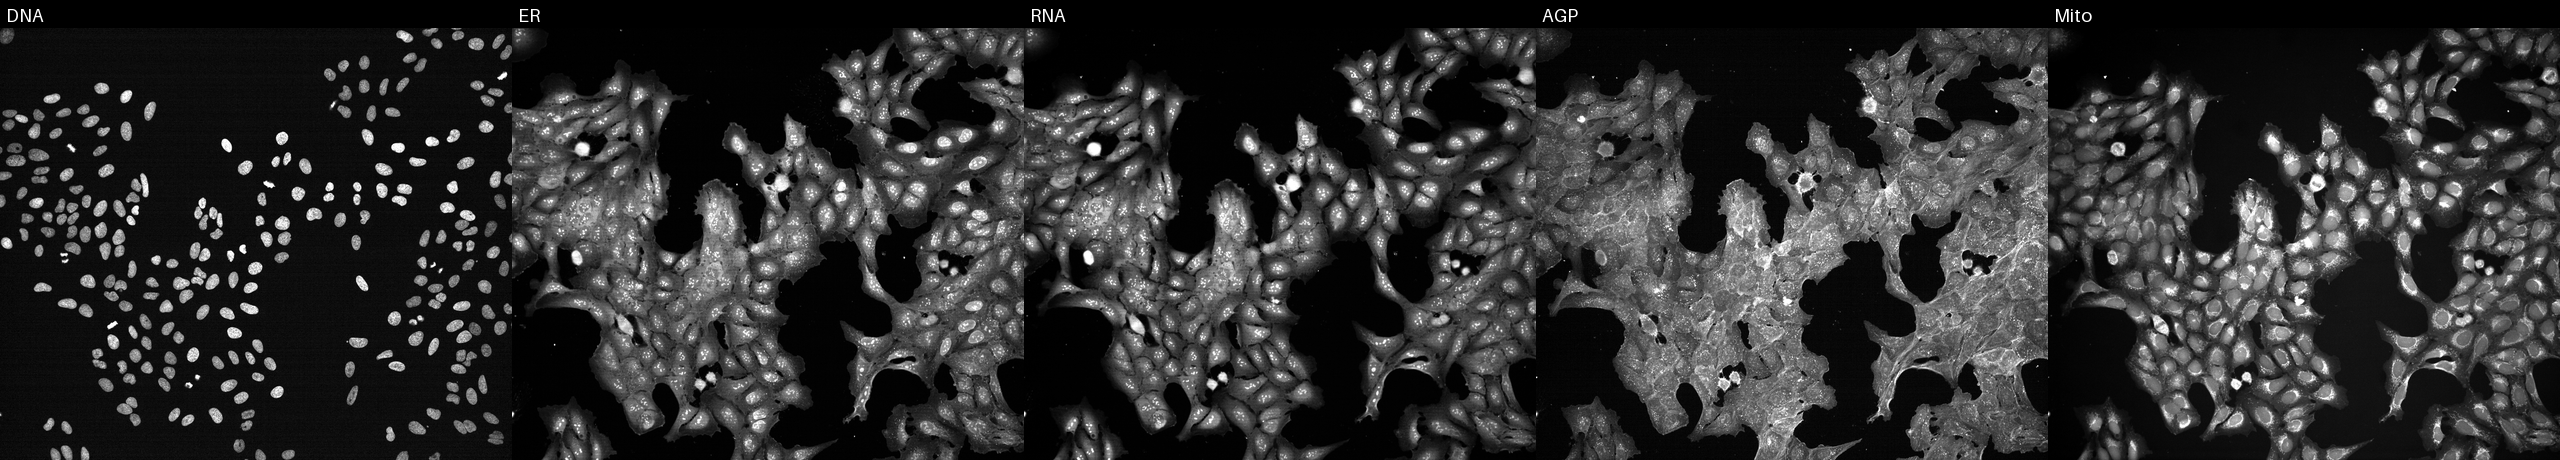
From left to right: DNA (nuclei); ER (endoplasmic reticulum); RNA (nucleoli and cytoplasmic RNA); AGP (actin cytoskeleton, Golgi, and plasma membrane); Mito (mitochondria). U2OS osteosarcoma cells treated with a small-molecule compound (InChIKey JVGBTTIJPBFLTE-UHFFFAOYSA-N). Cell Painting assay, JUMP-CP dataset. Source 7, plate CP2-SC1-25, well L17.